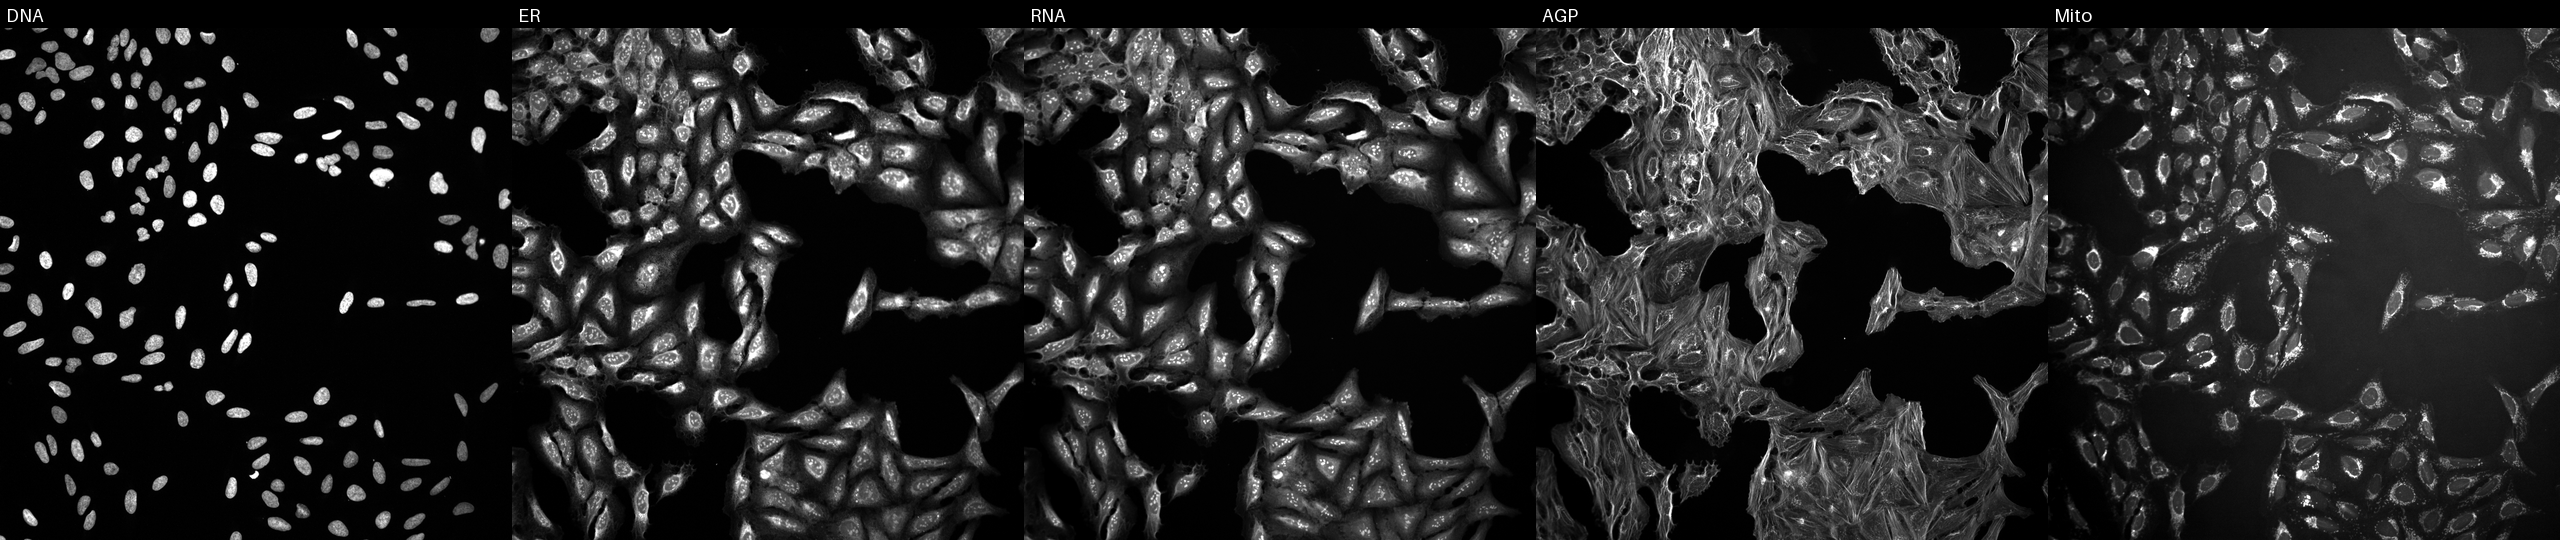
Five-channel Cell Painting image of U2OS cells treated with DMSO vehicle only (negative control). Channels (left→right): Hoechst 33342, concanavalin A, SYTO 14, phalloidin and WGA, MitoTracker. Source 10, plate Dest210727-153003, well I15.